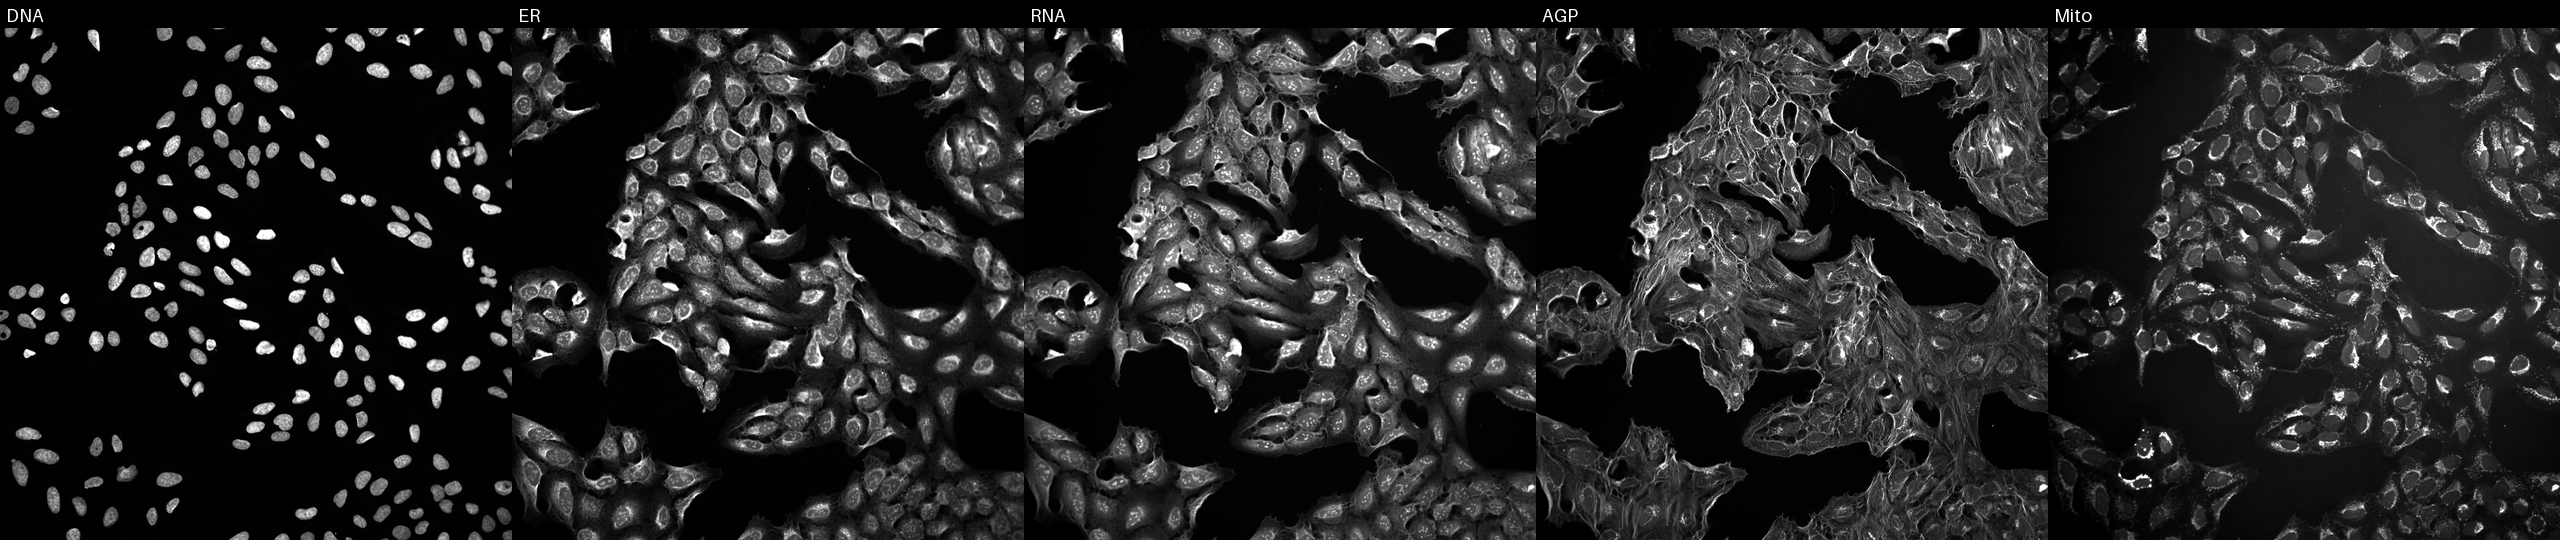
Five-channel Cell Painting image of U2OS cells in an empty control well (no perturbation). From left to right: DNA (nuclei); ER (endoplasmic reticulum); RNA (nucleoli and cytoplasmic RNA); AGP (actin cytoskeleton, Golgi, and plasma membrane); Mito (mitochondria). Source 10, plate Dest210531-152324, well M09.